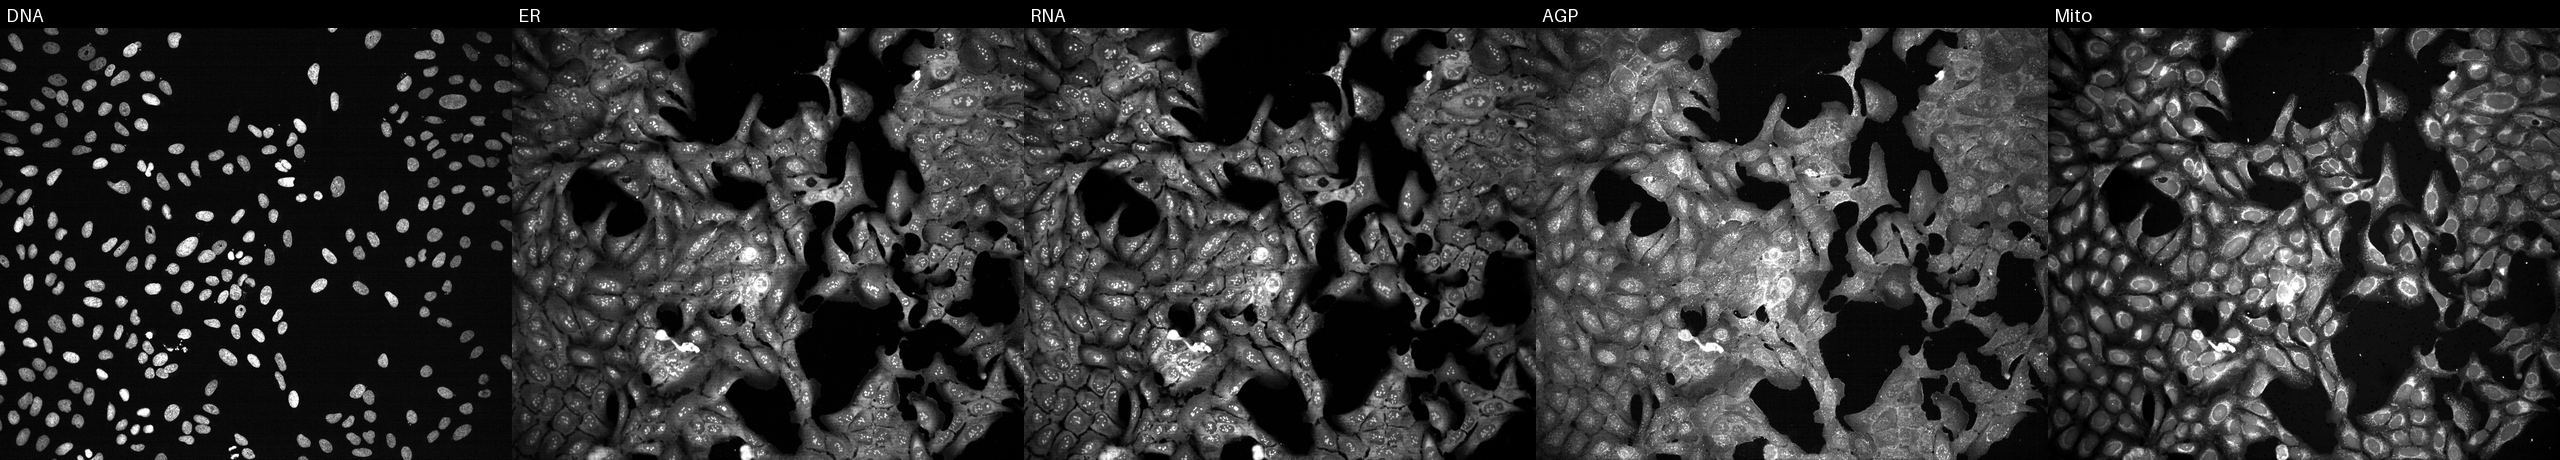
Panels show, left to right, DNA (nuclei); ER (endoplasmic reticulum); RNA (nucleoli and cytoplasmic RNA); AGP (actin cytoskeleton, Golgi, and plasma membrane); Mito (mitochondria). U2OS osteosarcoma cells with SOAT1 knocked out by CRISPR. Cell Painting assay, JUMP-CP dataset. Source 13, plate CP-CC9-R5-01, well I21.